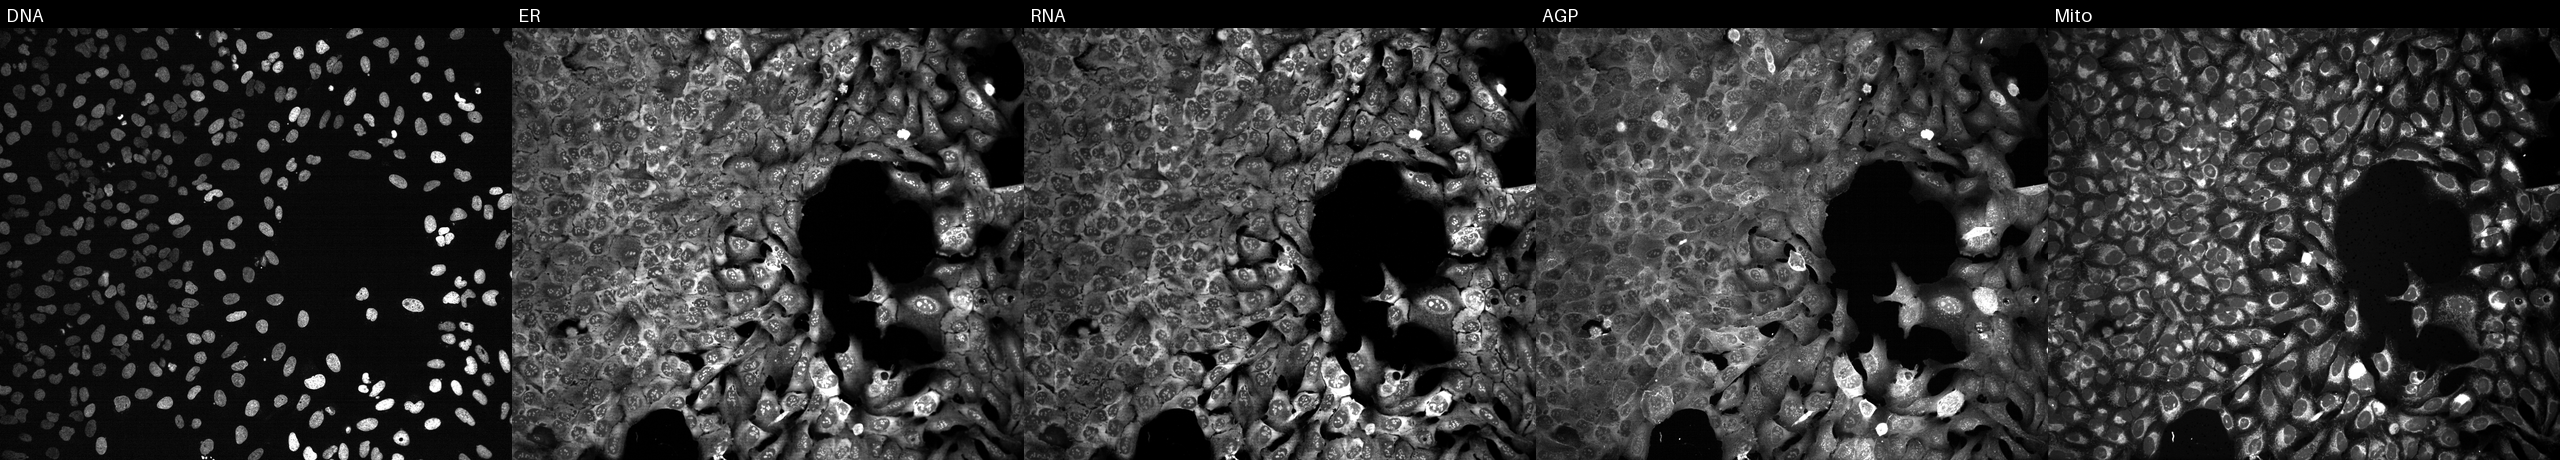
This image strip shows the five Cell Painting channels for a single field of U2OS cells following CRISPR knockout of PLD3 (JUMP id JCP2022_805260). From left to right: DNA (nuclei); ER (endoplasmic reticulum); RNA (nucleoli and cytoplasmic RNA); AGP (actin cytoskeleton, Golgi, and plasma membrane); Mito (mitochondria). Source 13, plate CP-CC9-R4-03, well C08.